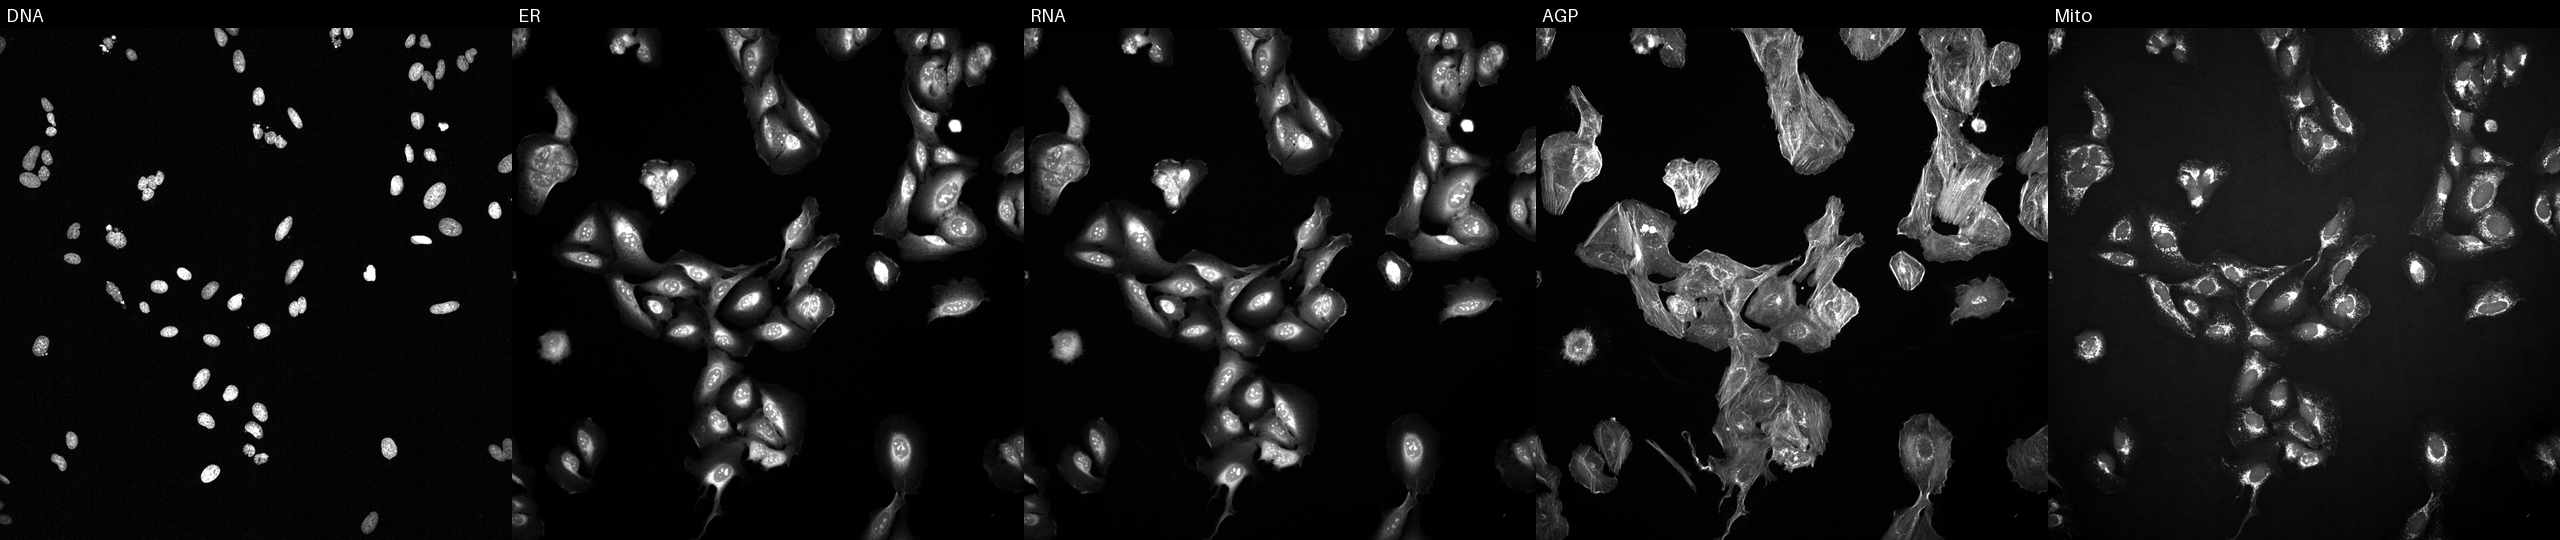
Five-channel Cell Painting image of U2OS cells treated with TC-S-7004 (positive-control compound). Channels (left→right): DNA, ER, RNA, AGP, and Mito.